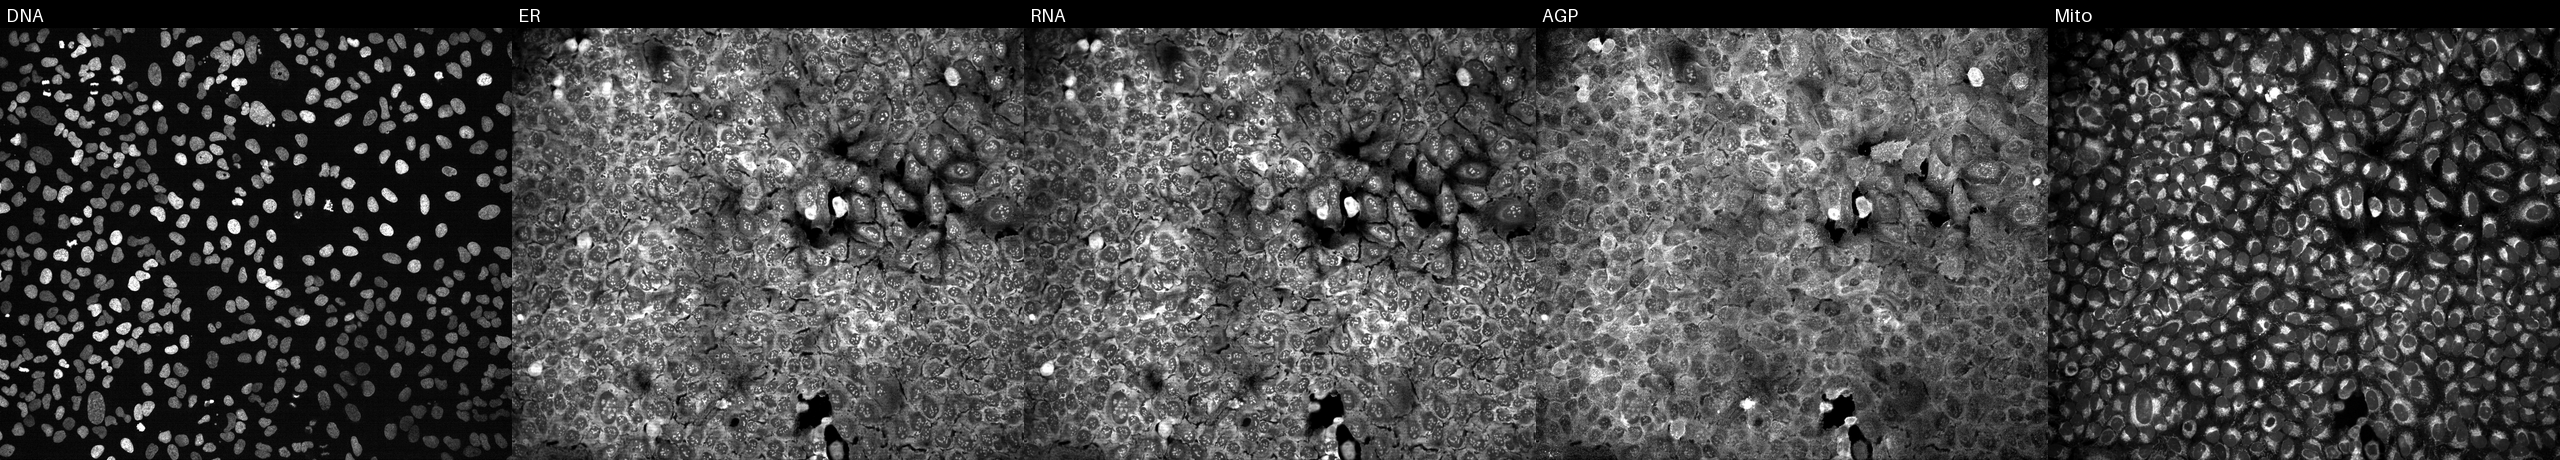
U2OS cells, Cell Painting assay, with ATP13A4 knocked out by CRISPR. The five panels, left to right, show Hoechst 33342, concanavalin A, SYTO 14, phalloidin and WGA, MitoTracker. Each panel is percentile-stretched 16-bit fluorescence.